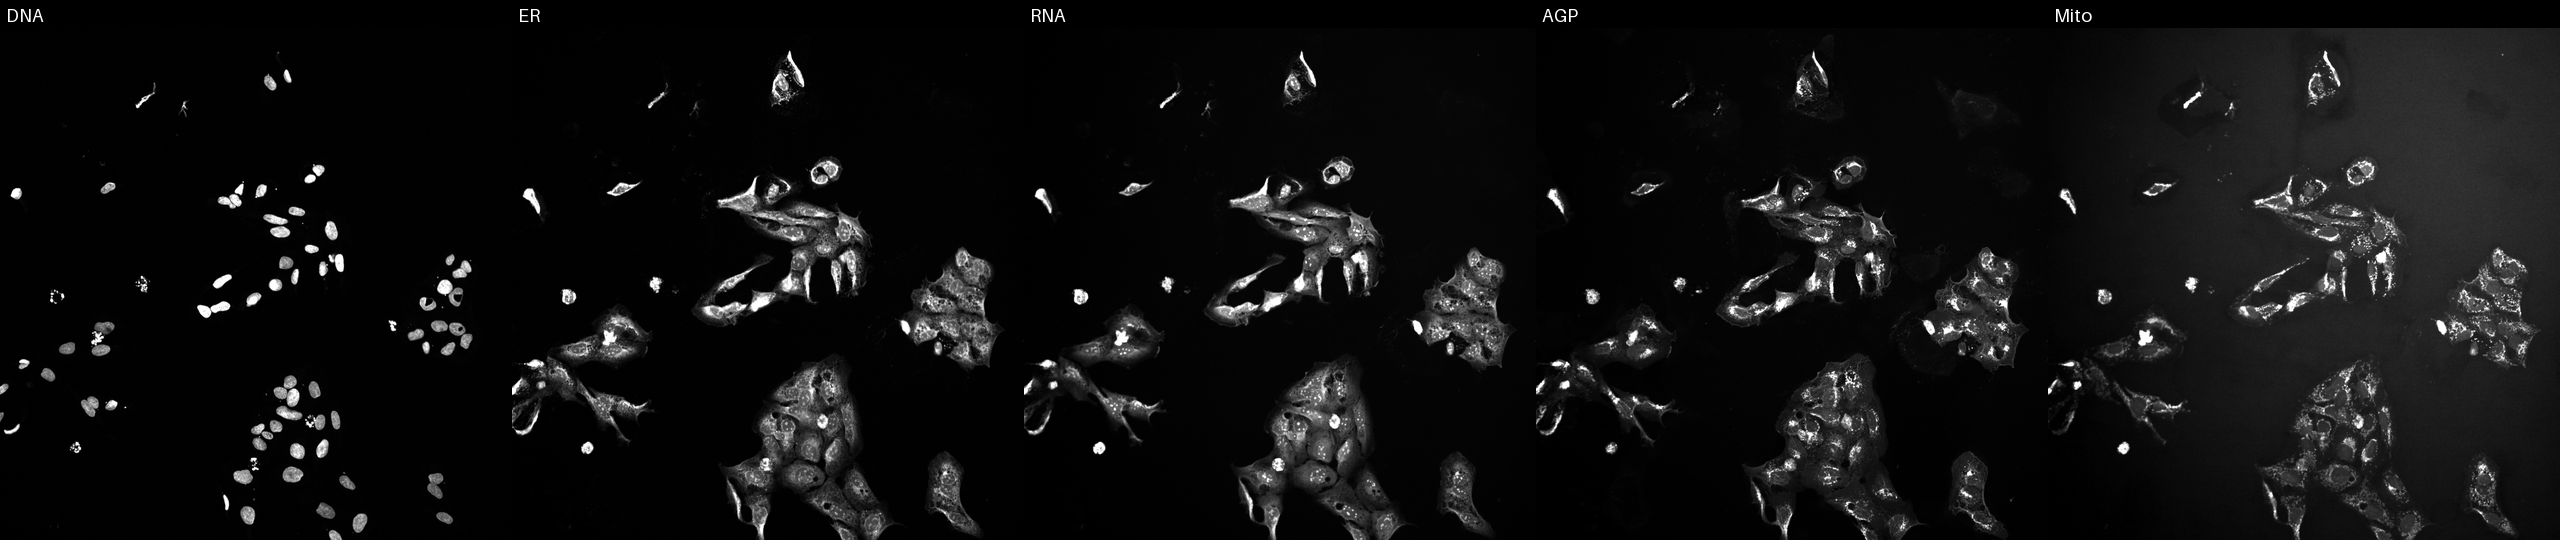
High-content fluorescence microscopy (Cell Painting). Cell line: U2OS. Perturbation: treated with a small-molecule compound (InChIKey SCELLOWTHJGVIC-UHFFFAOYSA-N) (JUMP id JCP2022_082234). Channels (left→right): DNA, ER, RNA, AGP, and Mito.